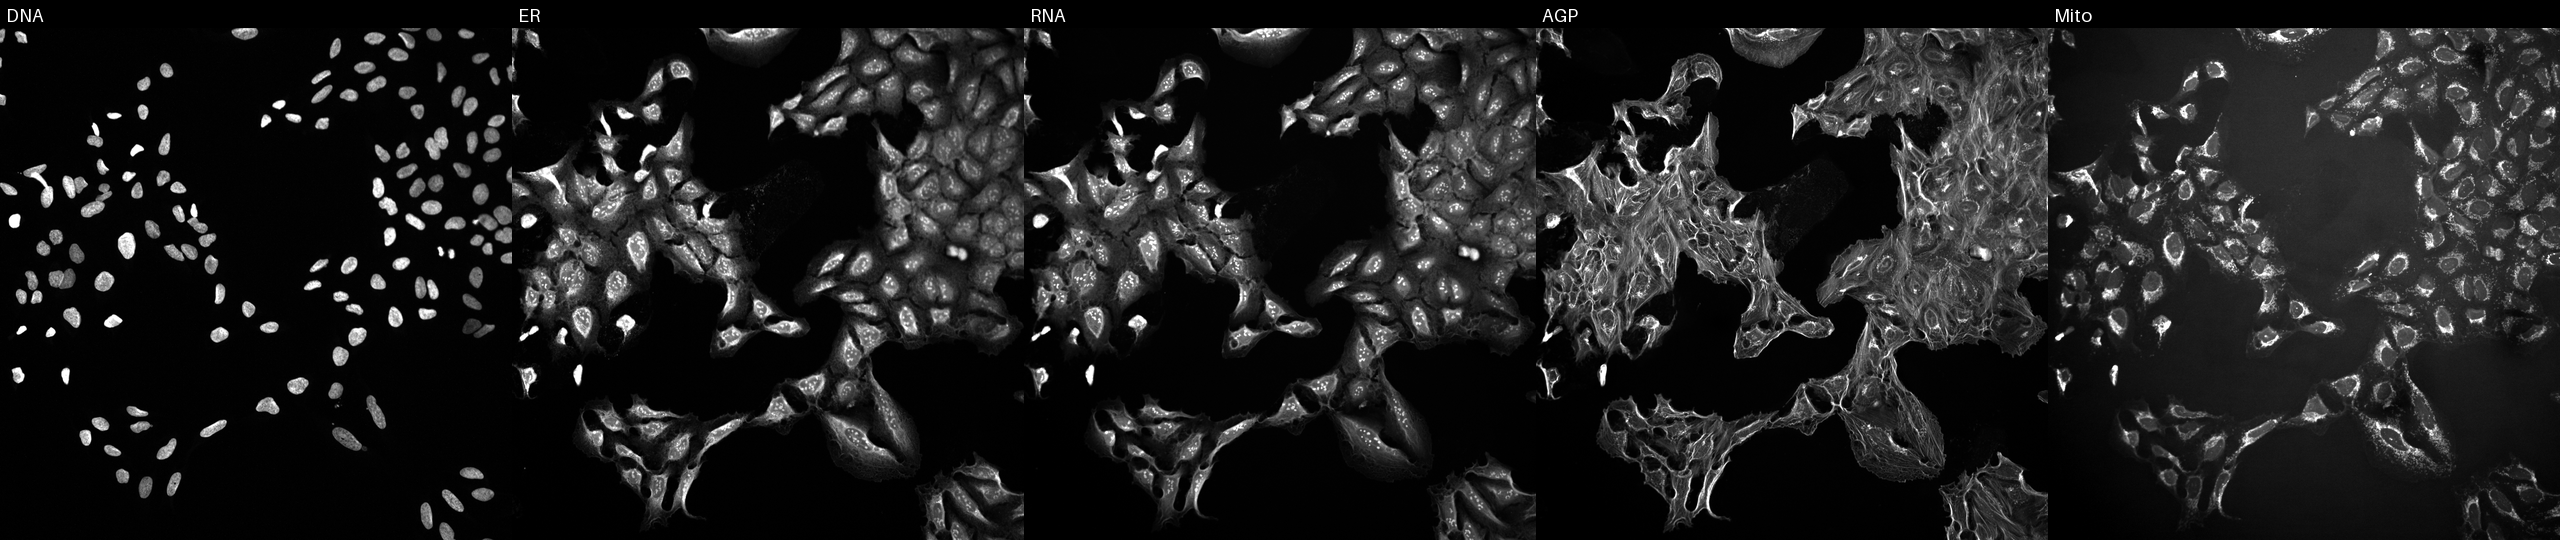
JUMP Cell Painting — TARGET2 plate. U2OS cells perturbed with a small-molecule compound (InChIKey CMSMOCZEIVJLDB-UHFFFAOYSA-N) (JUMP id JCP2022_012146). Panels show, left to right, DNA (nuclei); ER (endoplasmic reticulum); RNA (nucleoli and cytoplasmic RNA); AGP (actin cytoskeleton, Golgi, and plasma membrane); Mito (mitochondria).